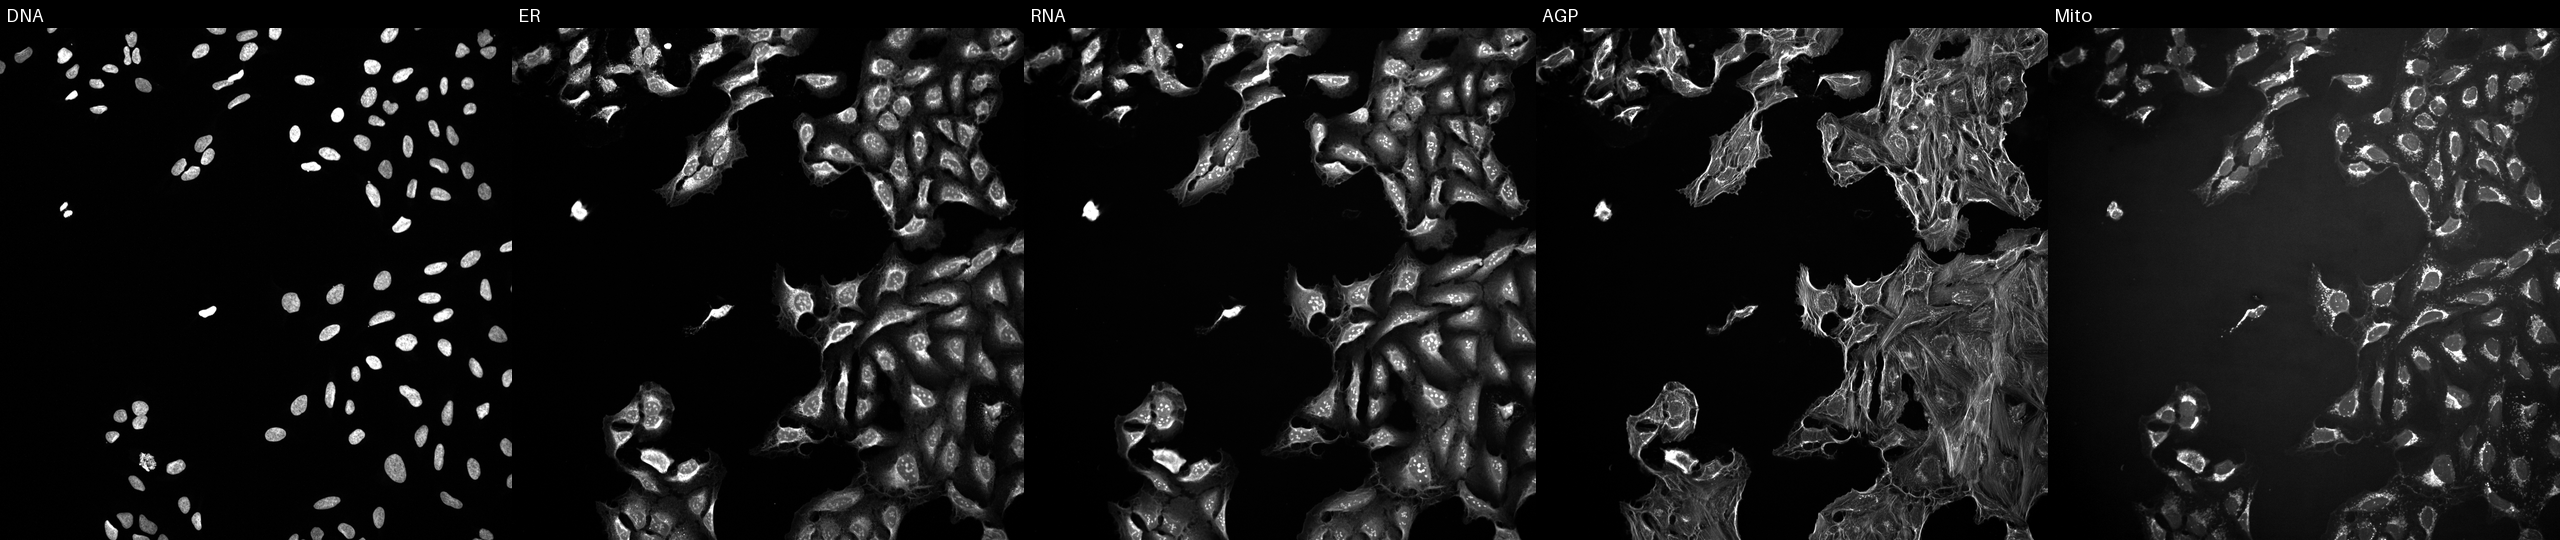
U2OS cells, Cell Painting assay, perturbed with a small-molecule compound (InChIKey PZBPKYOVPCNPJY-UHFFFAOYSA-N). Channels (left→right): DNA (nuclei); ER (endoplasmic reticulum); RNA (nucleoli and cytoplasmic RNA); AGP (actin cytoskeleton, Golgi, and plasma membrane); Mito (mitochondria). Each panel is percentile-stretched 16-bit fluorescence.